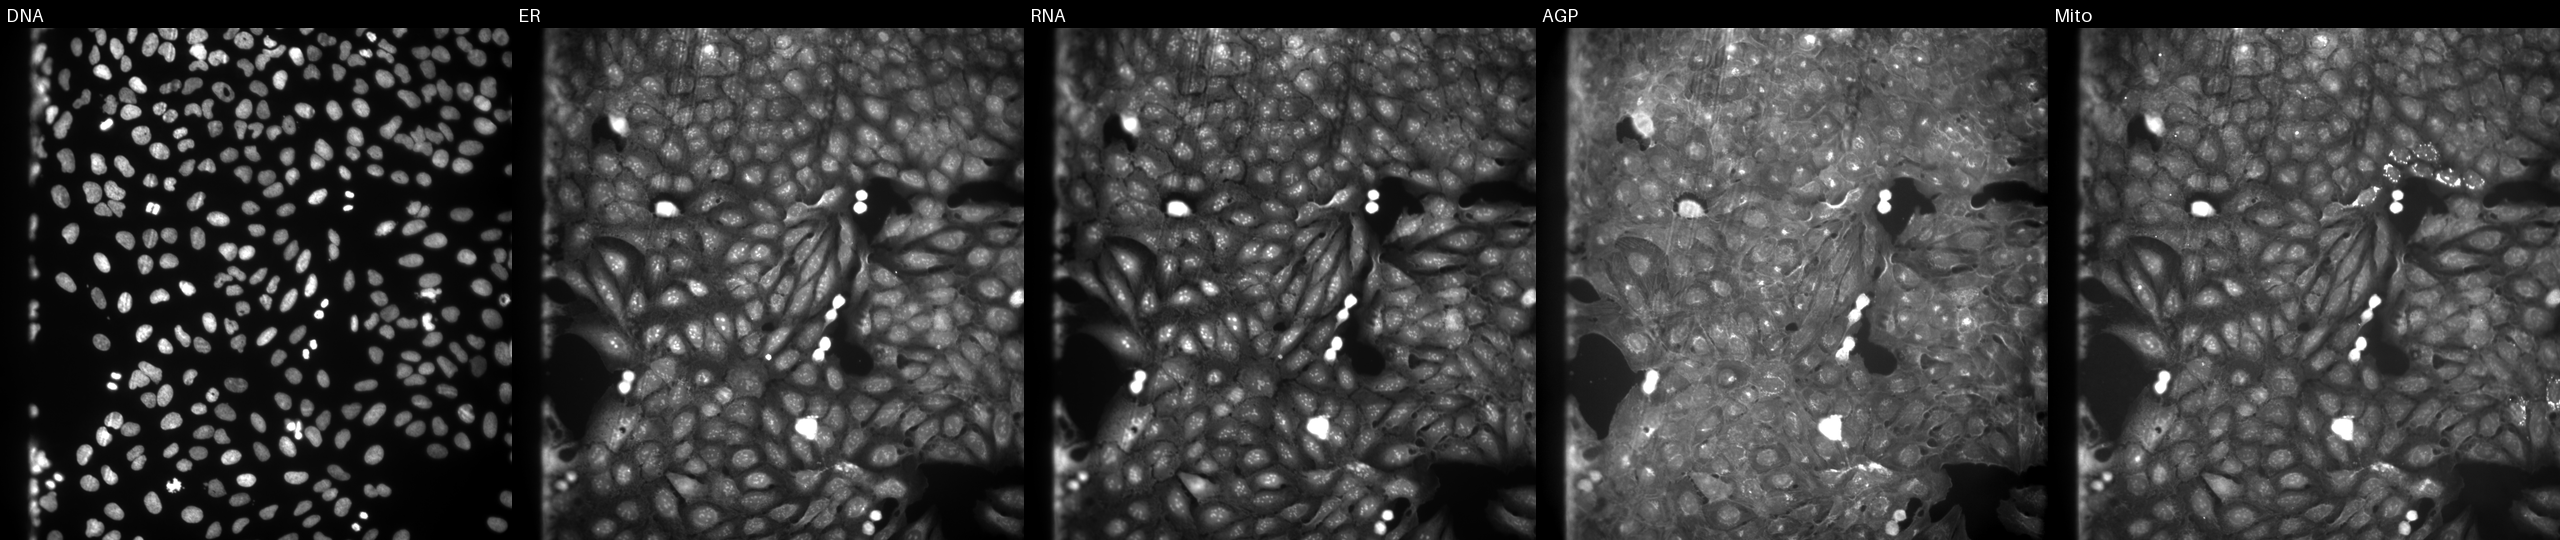
High-content fluorescence microscopy (Cell Painting). Cell line: U2OS. Perturbation: perturbed with a small-molecule compound. Channels (left→right): DNA, ER, RNA, AGP, and Mito. Source 9, plate GR00003382, well A08.